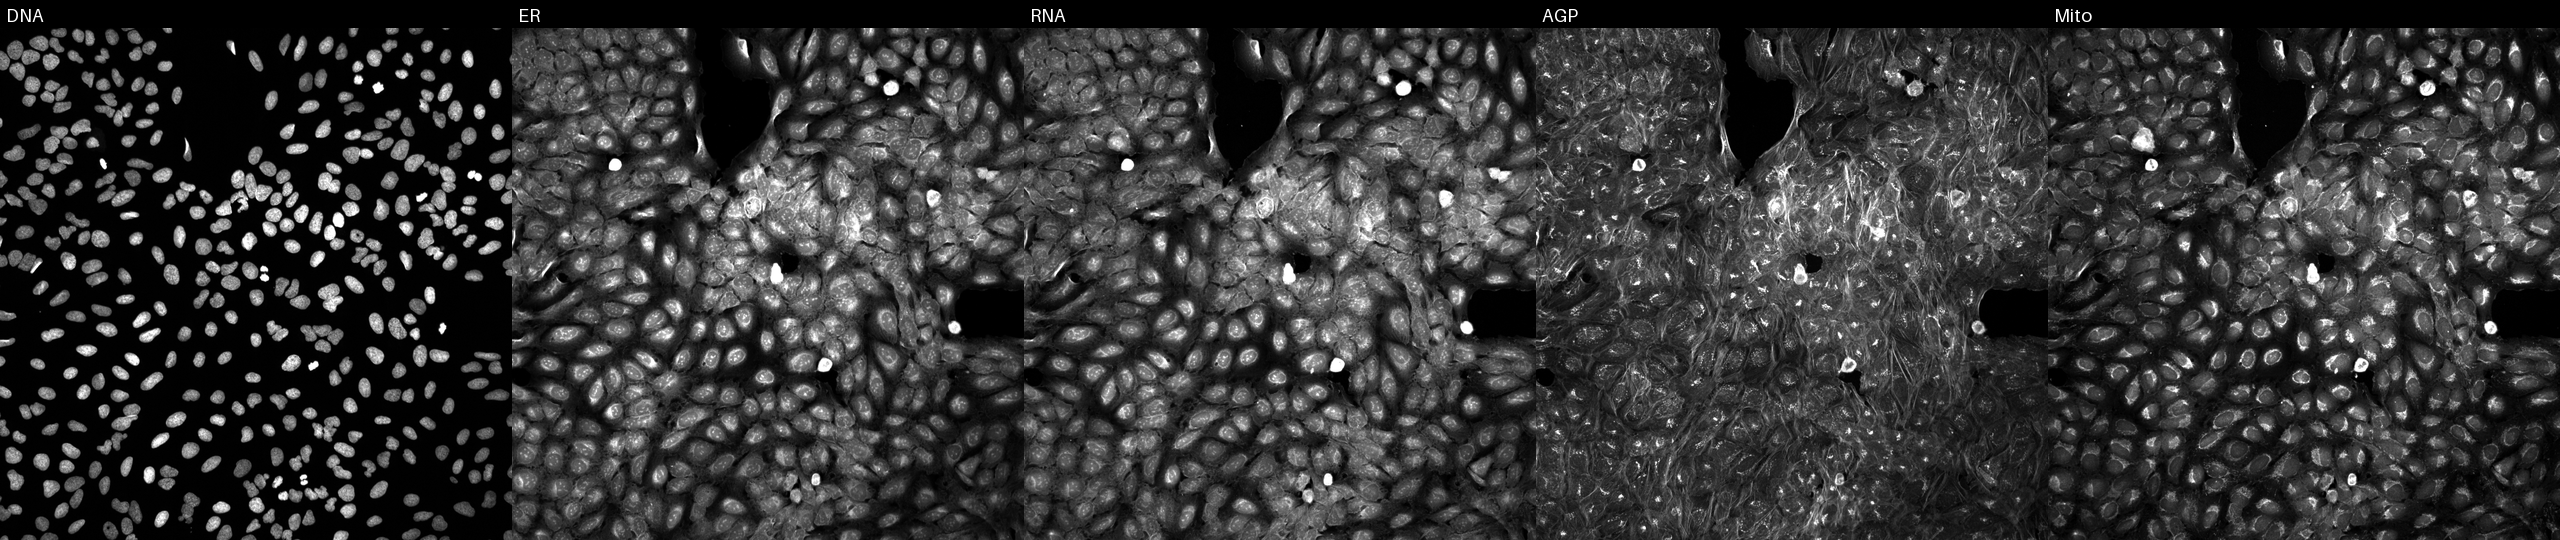
JUMP Cell Painting — COMPOUND plate. U2OS cells treated with DMSO vehicle only (negative control). From left to right: DNA (nuclei); ER (endoplasmic reticulum); RNA (nucleoli and cytoplasmic RNA); AGP (actin cytoskeleton, Golgi, and plasma membrane); Mito (mitochondria).